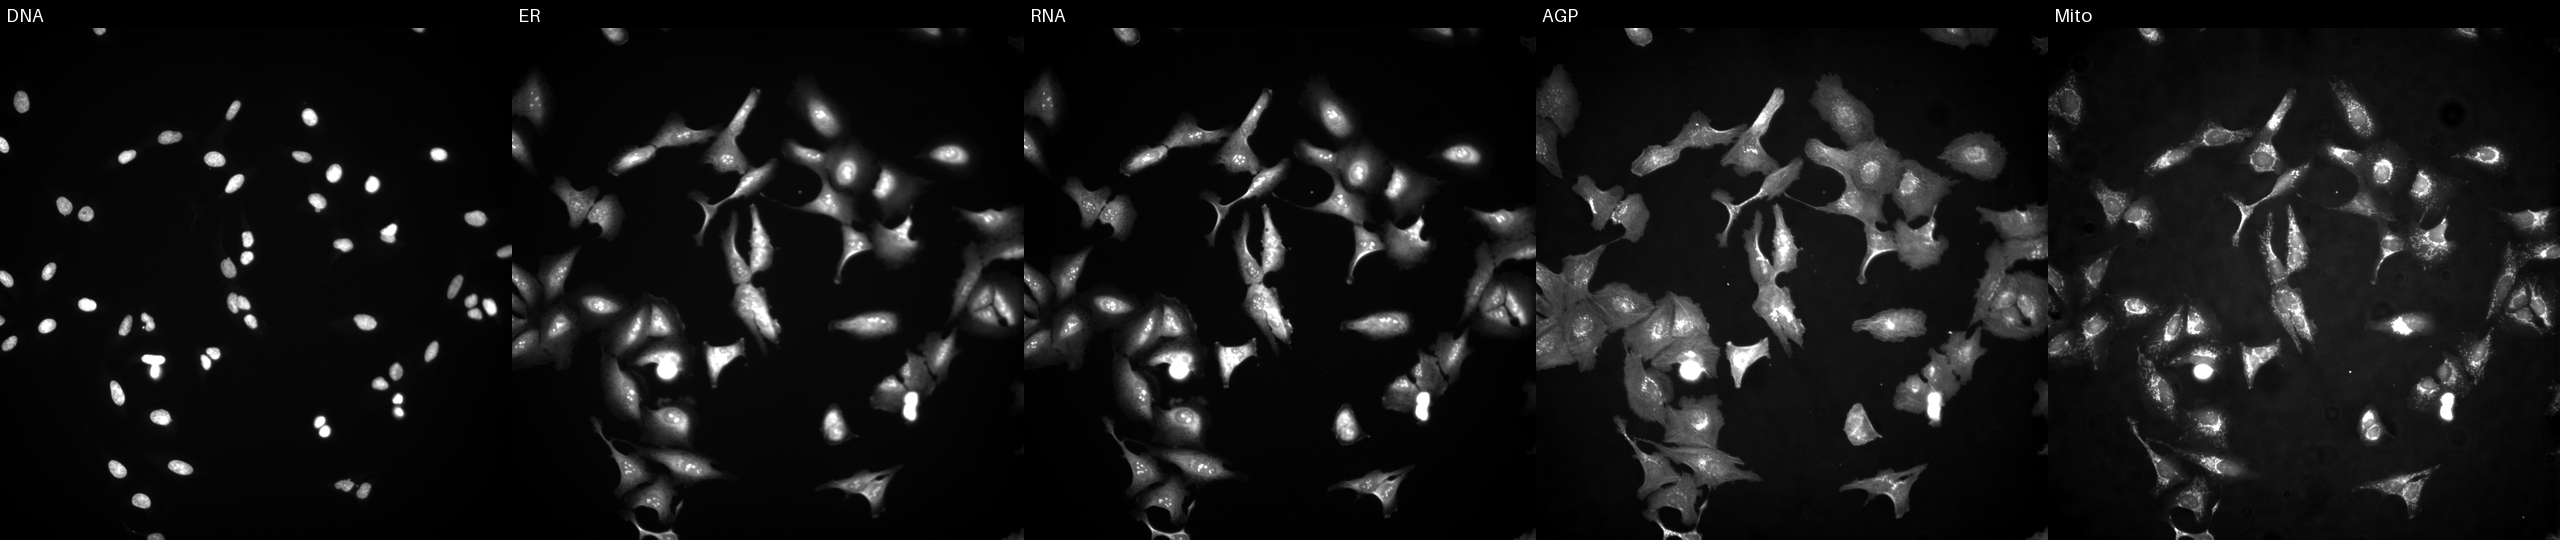
JUMP Cell Painting — ORF plate. U2OS cells transduced with an ORF construct for ELK4. Panels show, left to right, DNA (nuclei); ER (endoplasmic reticulum); RNA (nucleoli and cytoplasmic RNA); AGP (actin cytoskeleton, Golgi, and plasma membrane); Mito (mitochondria).